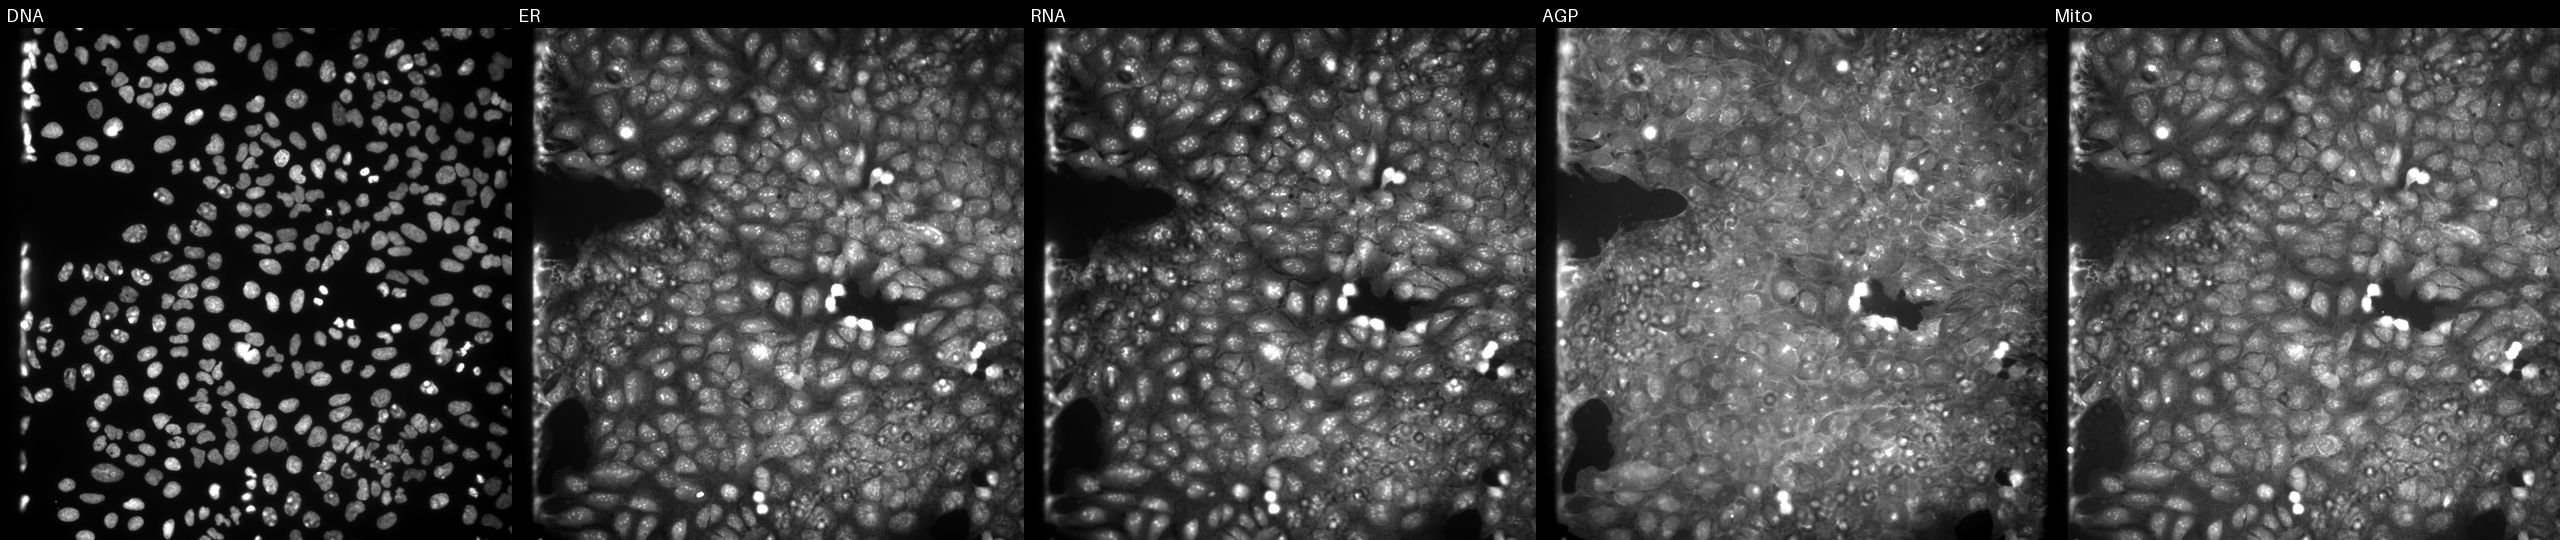
Five-channel Cell Painting image of U2OS cells exposed to a small-molecule compound (InChIKey LXGXFAHDVDRRCG-UHFFFAOYSA-N) (JUMP id JCP2022_052316). Panels show, left to right, DNA, ER, RNA, AGP, and Mito. Source 9, plate GR00003382, well B13.